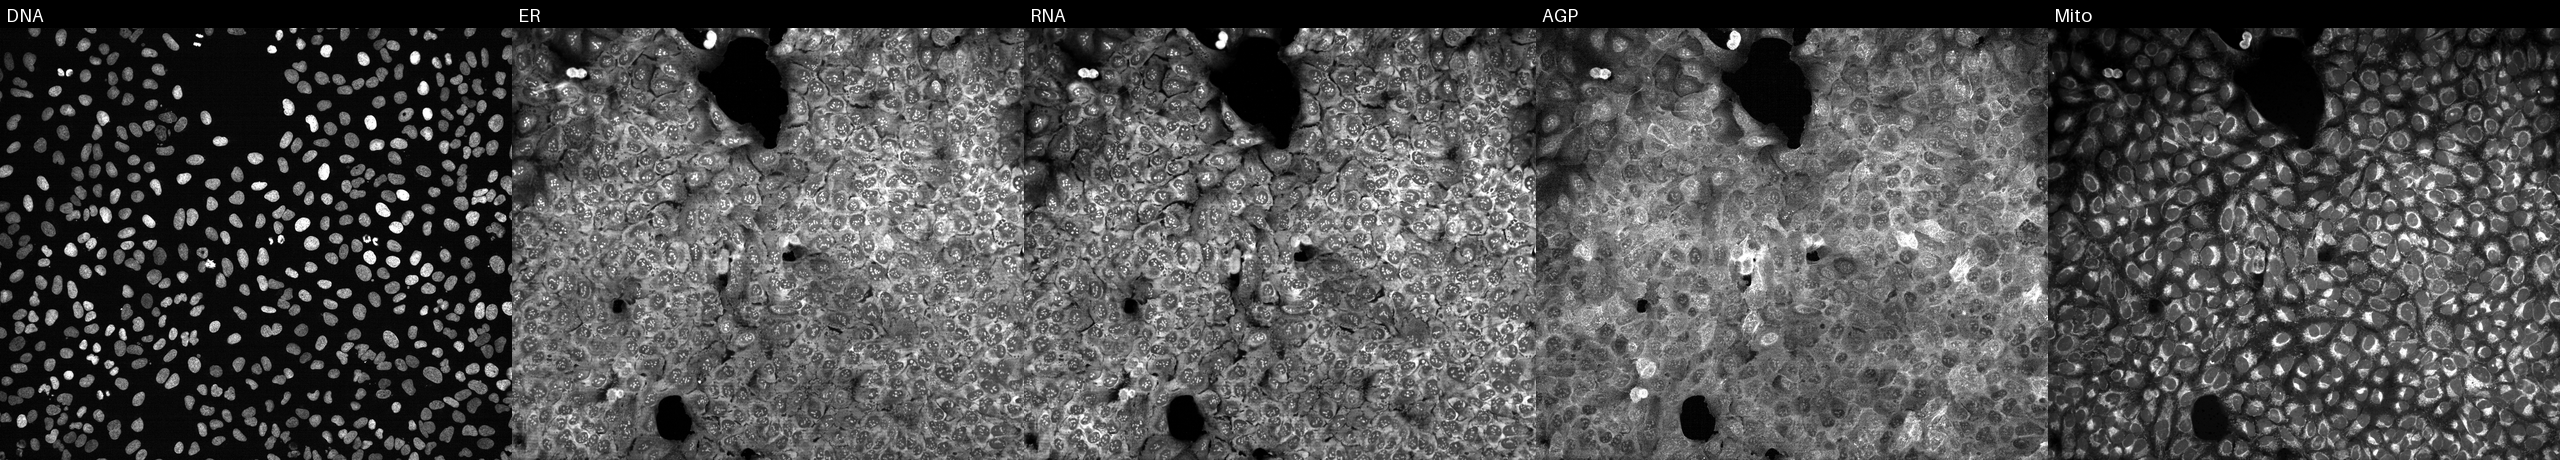
JUMP Cell Painting — CRISPR plate. U2OS cells with HAO2 knocked out by CRISPR (JUMP id JCP2022_803017). Channels (left→right): Hoechst 33342, concanavalin A, SYTO 14, phalloidin and WGA, MitoTracker.